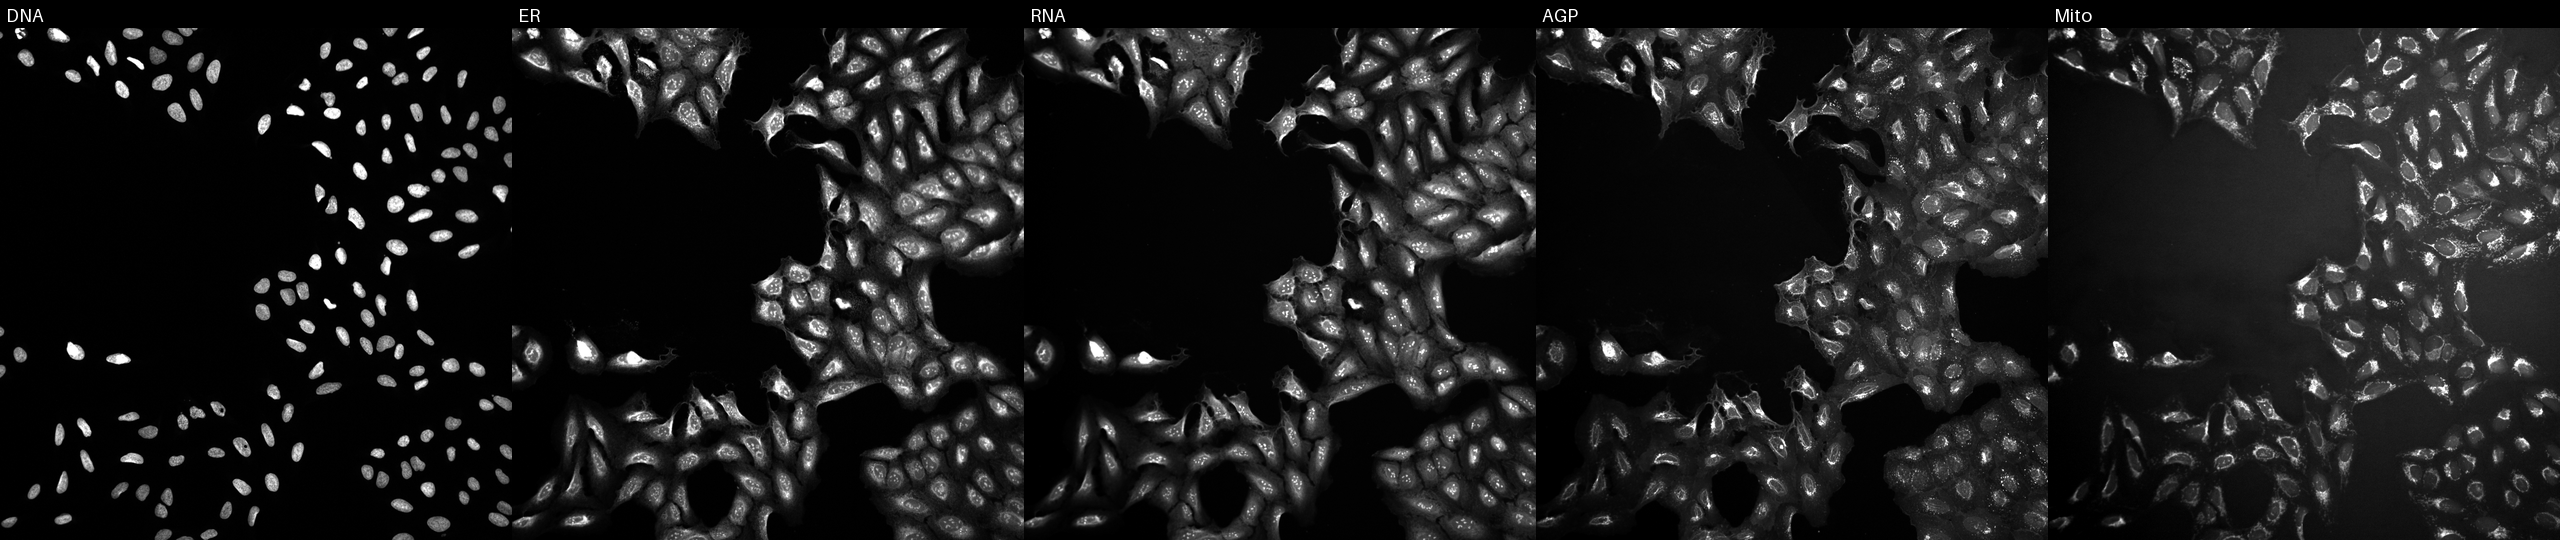
High-content fluorescence microscopy (Cell Painting). Cell line: U2OS. Perturbation: treated with DMSO vehicle only (negative control) (JUMP id JCP2022_033924). The five panels, left to right, show Hoechst 33342, concanavalin A, SYTO 14, phalloidin and WGA, MitoTracker. Source 10, plate Dest210803-153958, well H17.